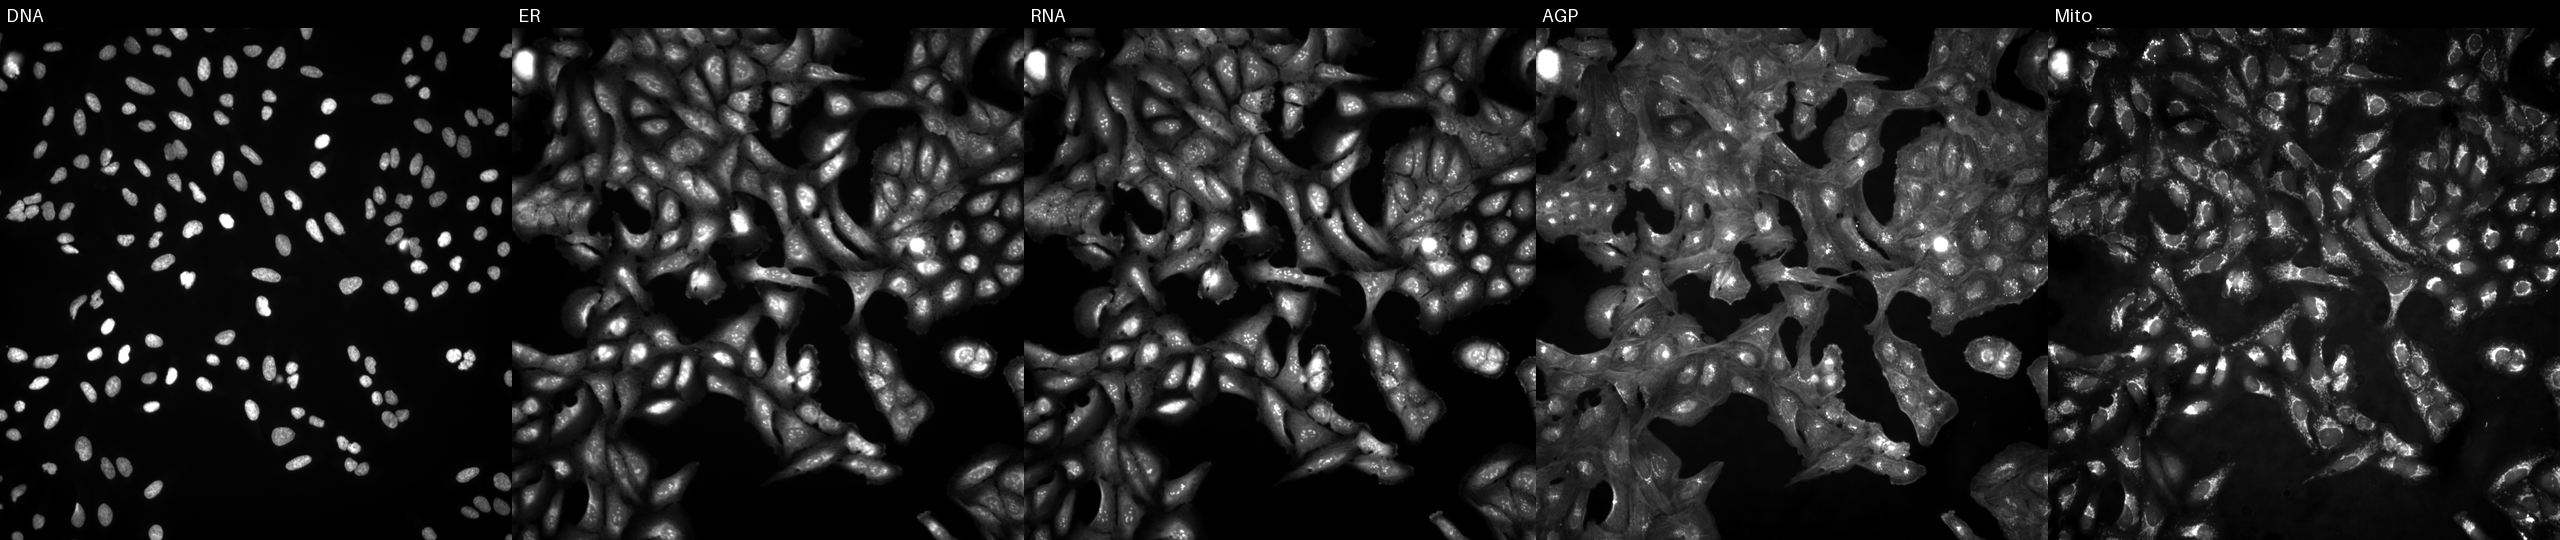
High-content fluorescence microscopy (Cell Painting). Cell line: U2OS. Perturbation: untreated (empty-well control) (JUMP id JCP2022_999999). Channels (left→right): DNA (nuclei); ER (endoplasmic reticulum); RNA (nucleoli and cytoplasmic RNA); AGP (actin cytoskeleton, Golgi, and plasma membrane); Mito (mitochondria). Source 4, plate BR00123946, well C06.